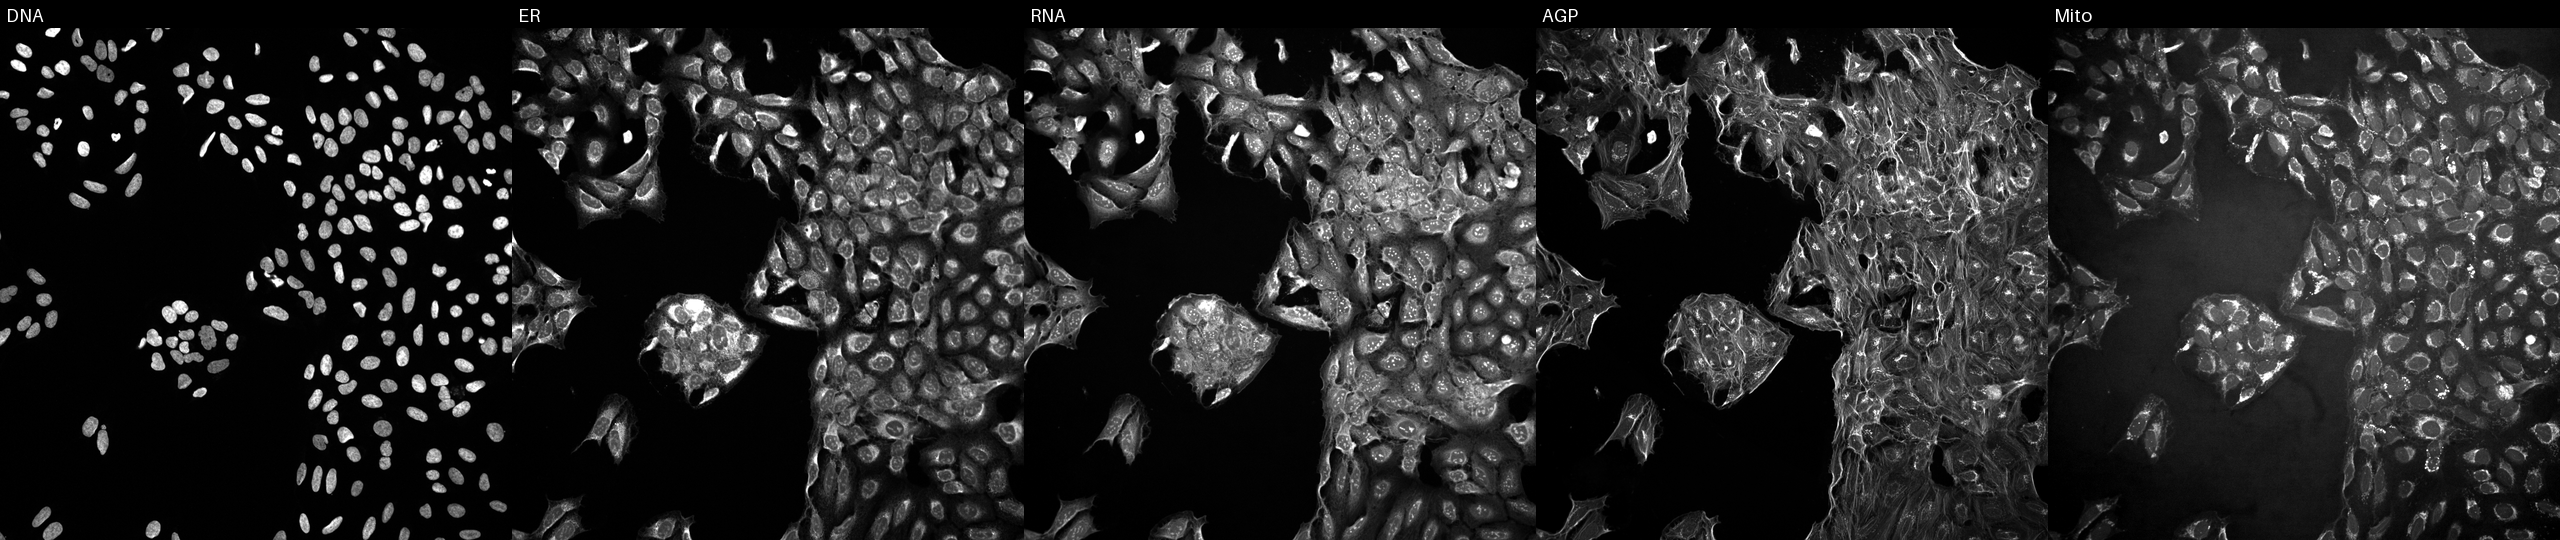
Five-channel Cell Painting image of U2OS cells exposed to a small-molecule compound (InChIKey VSNVPHGQVNXLSR-UHFFFAOYSA-N). Channels (left→right): Hoechst 33342, concanavalin A, SYTO 14, phalloidin and WGA, MitoTracker. Source 10, plate Dest210531-152324, well O04.